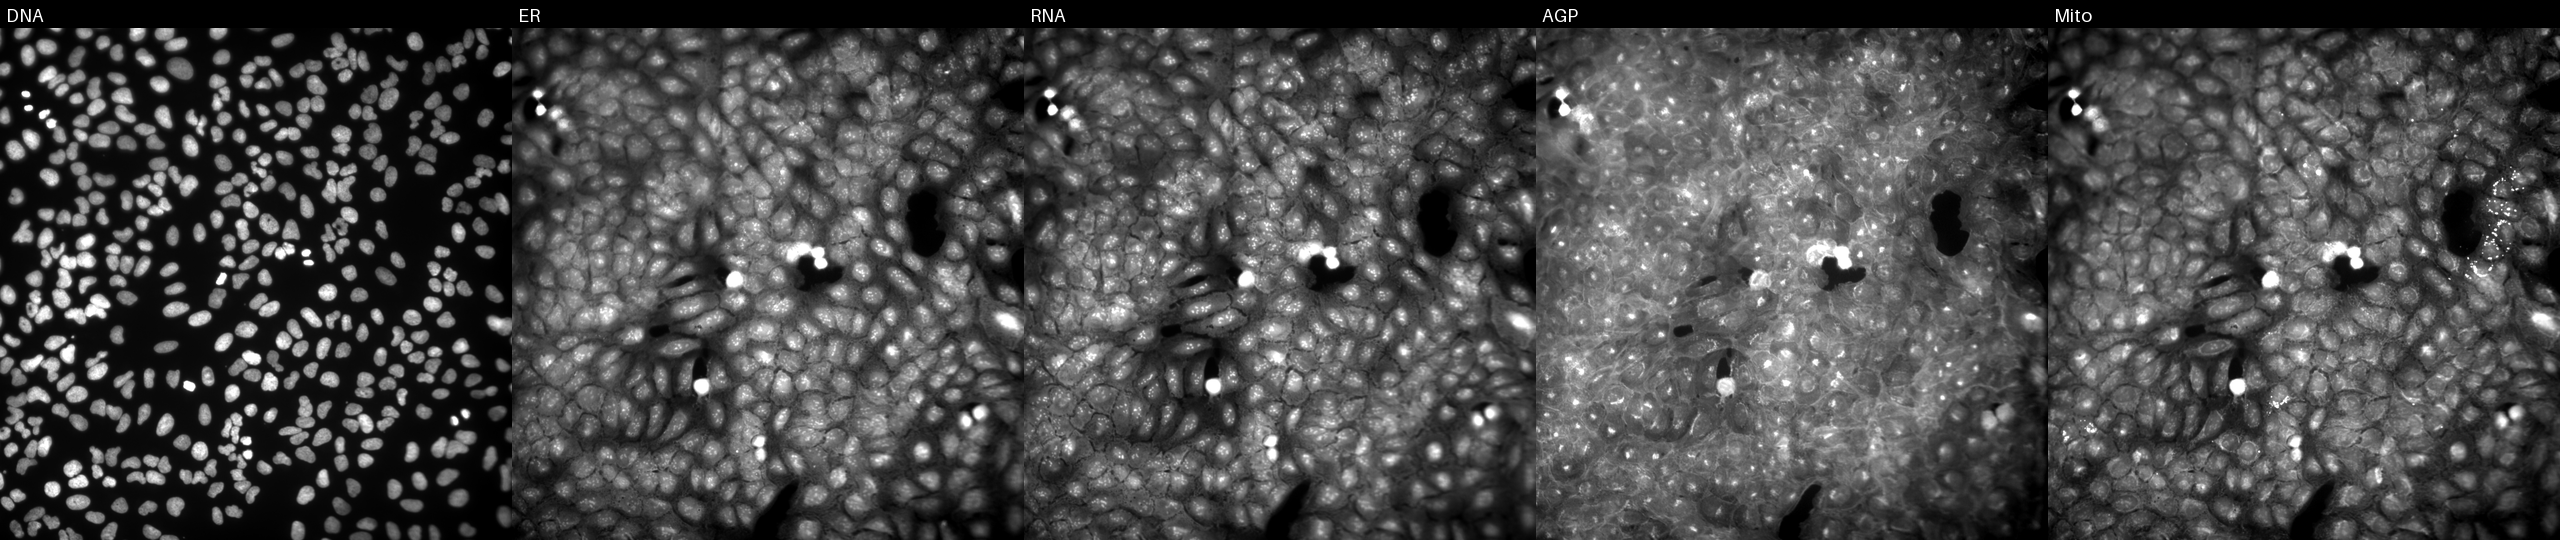
This image strip shows the five Cell Painting channels for a single field of U2OS cells perturbed with a small-molecule compound. Channels (left→right): DNA (nuclei); ER (endoplasmic reticulum); RNA (nucleoli and cytoplasmic RNA); AGP (actin cytoskeleton, Golgi, and plasma membrane); Mito (mitochondria). Source 9, plate GR00003382, well Z45.